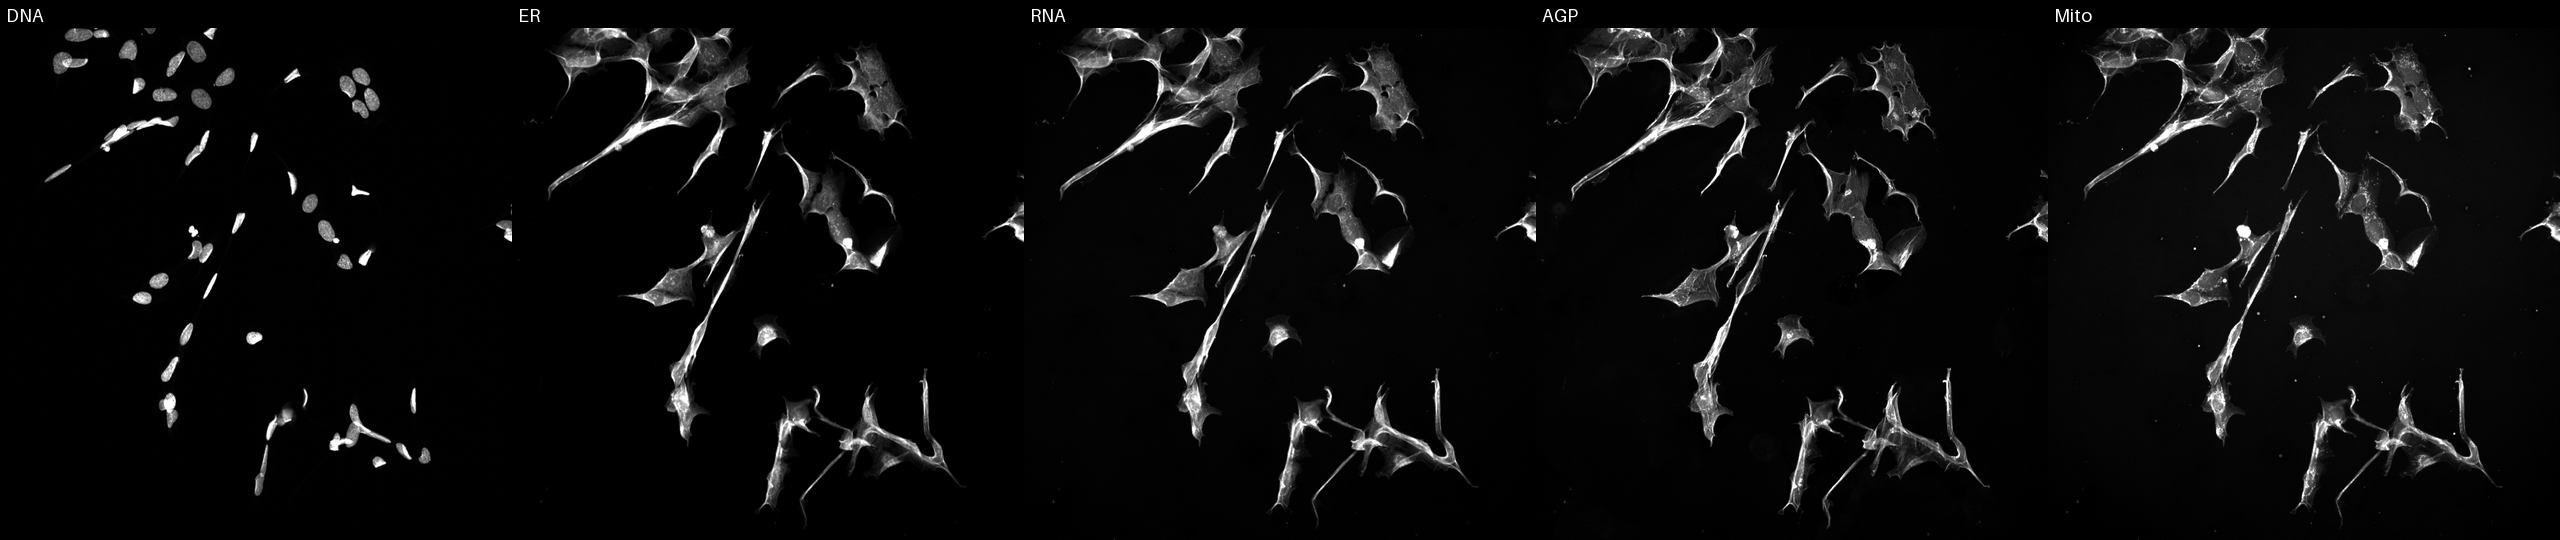
Five-channel Cell Painting image of U2OS cells exposed to a small-molecule compound (InChIKey YPHMISFOHDHNIV-UHFFFAOYSA-N) (JUMP id JCP2022_109917). Panels show, left to right, DNA, ER, RNA, AGP, and Mito. Source 5, plate ACPJUM051, well K08.